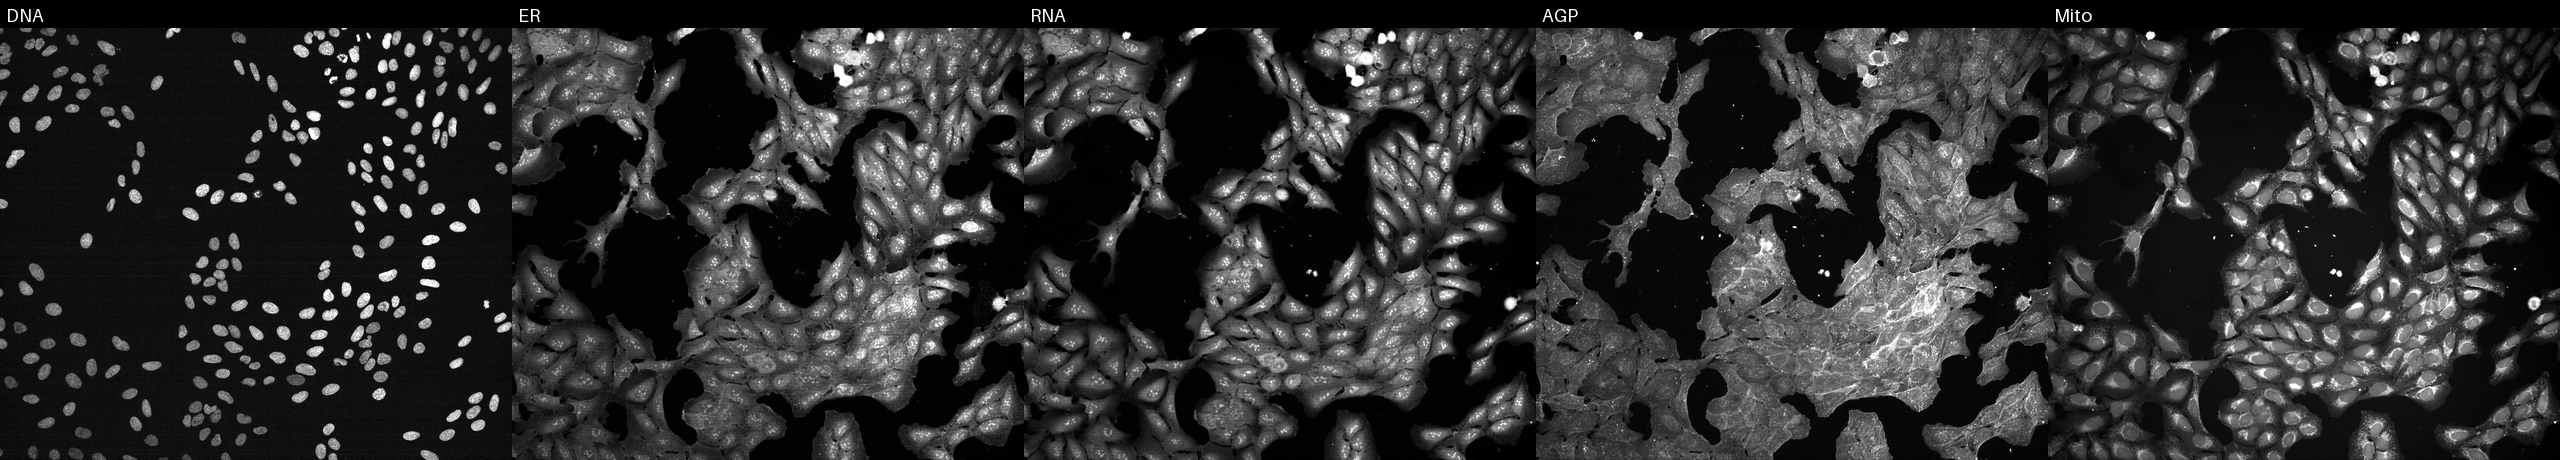
JUMP Cell Painting — TARGET2 plate. U2OS cells treated with DMSO vehicle only (negative control) (JUMP id JCP2022_033924). Channels (left→right): Hoechst 33342, concanavalin A, SYTO 14, phalloidin and WGA, MitoTracker.